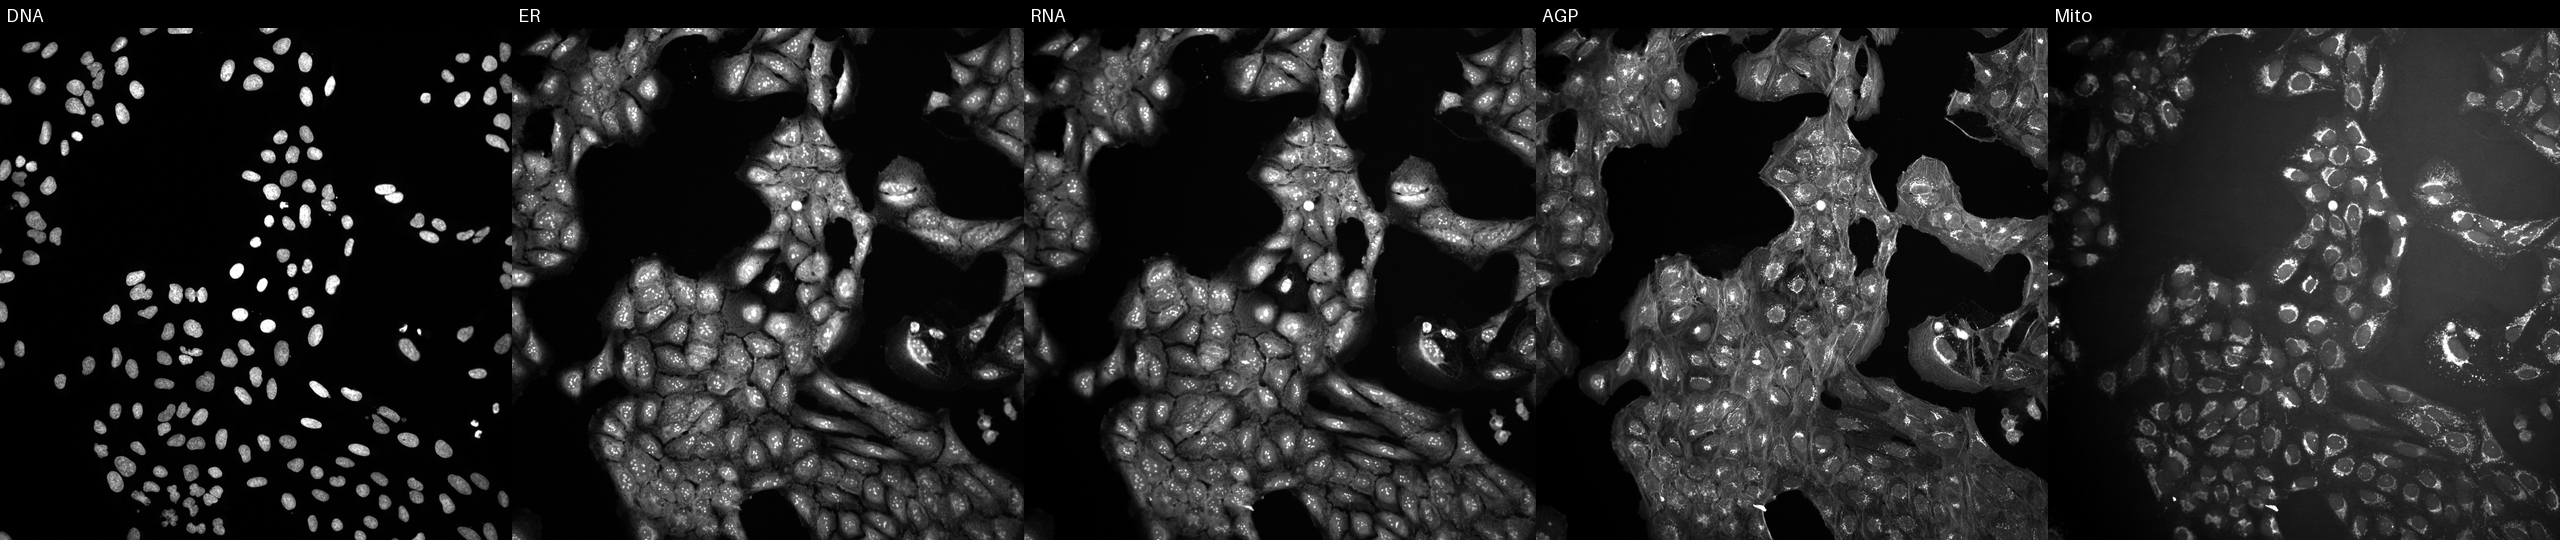
Five-channel Cell Painting image of U2OS cells untreated (empty-well control). From left to right: DNA (nuclei); ER (endoplasmic reticulum); RNA (nucleoli and cytoplasmic RNA); AGP (actin cytoskeleton, Golgi, and plasma membrane); Mito (mitochondria).